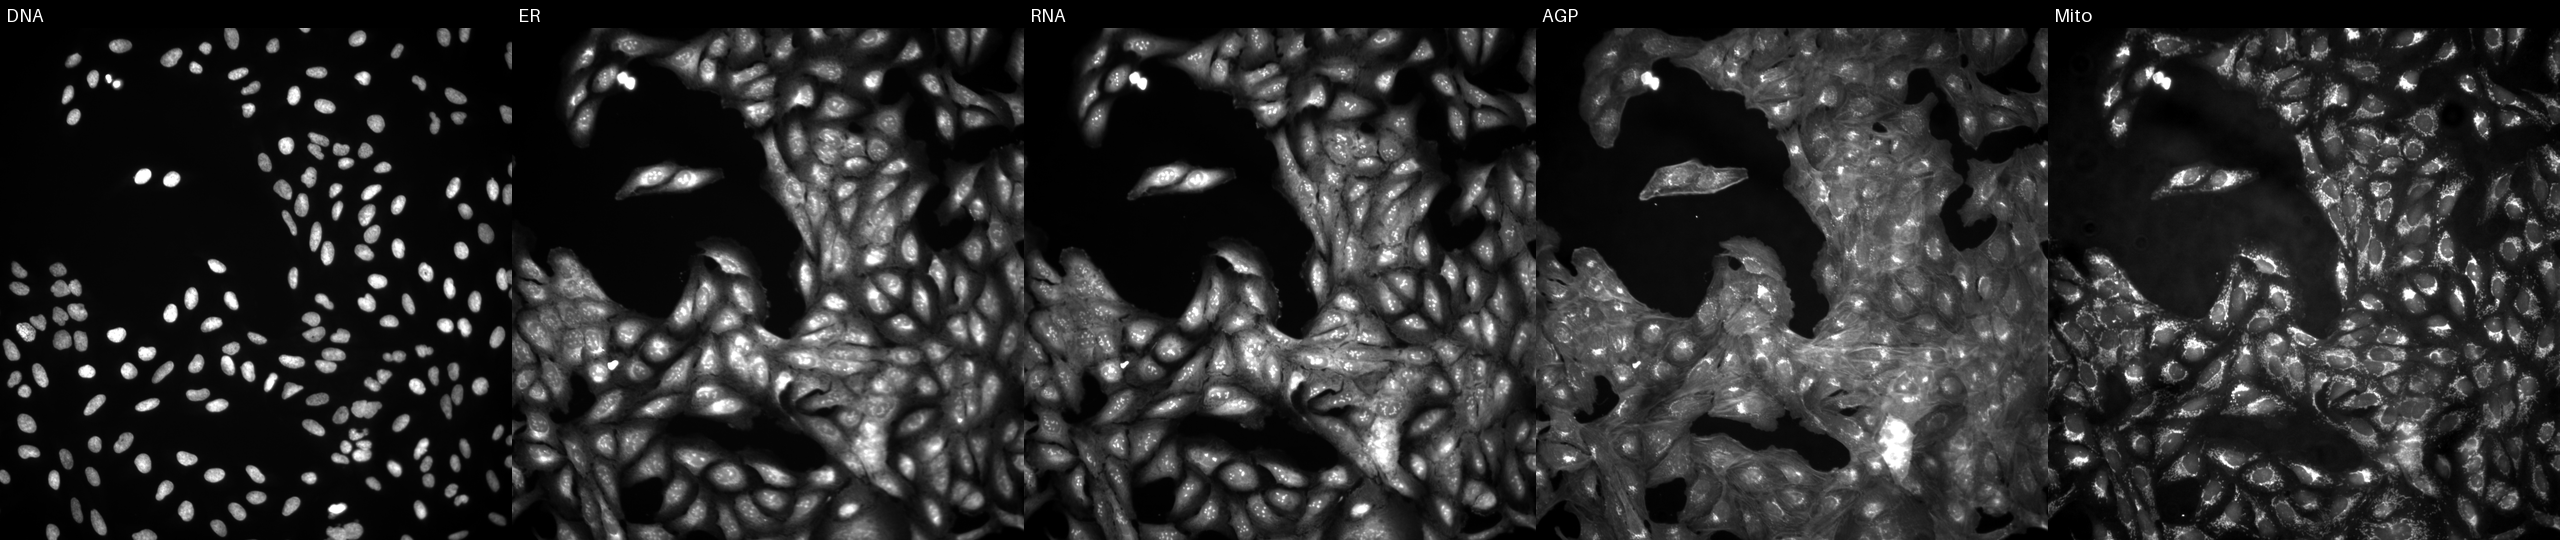
U2OS cells, Cell Painting assay, untreated (empty-well control) (JUMP id JCP2022_999999). The five panels, left to right, show DNA (nuclei); ER (endoplasmic reticulum); RNA (nucleoli and cytoplasmic RNA); AGP (actin cytoskeleton, Golgi, and plasma membrane); Mito (mitochondria). Each panel is percentile-stretched 16-bit fluorescence. Source 4, plate BR00123946, well O19.